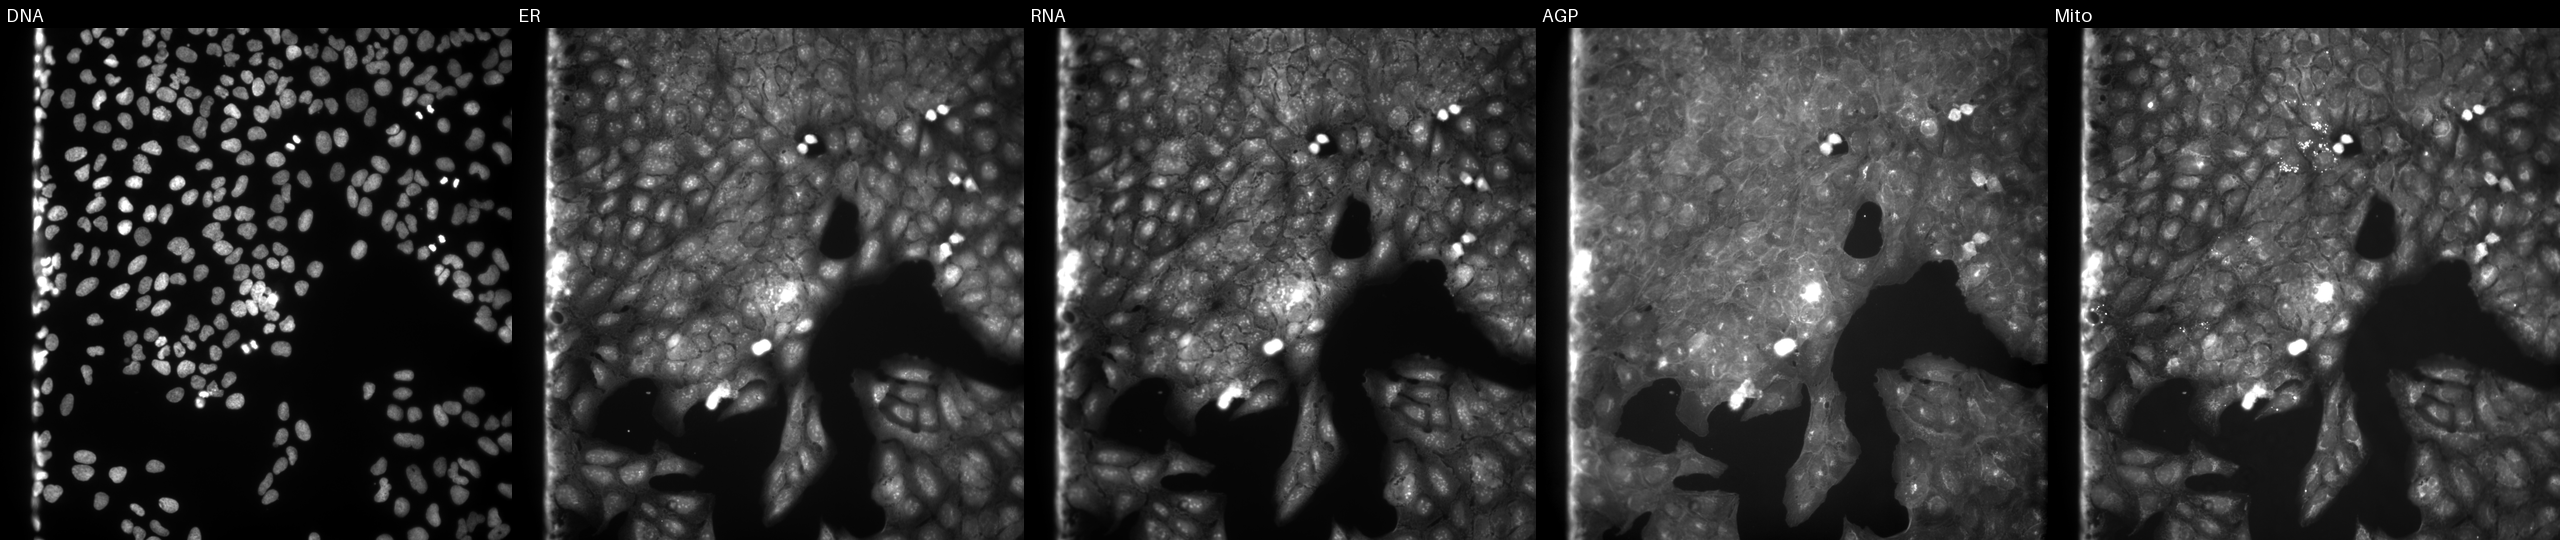
High-content fluorescence microscopy (Cell Painting). Cell line: U2OS. Perturbation: treated with a small-molecule compound (InChIKey BOLSJMUPEQCJLH-UHFFFAOYSA-N) [SMILES: CCN(CC)CC(O)Cn1c(C)c(-c2ccccc2)c2cc([N+](=O)[O-])ccc21] (JUMP id JCP2022_007655). The five panels, left to right, show DNA, ER, RNA, AGP, and Mito.